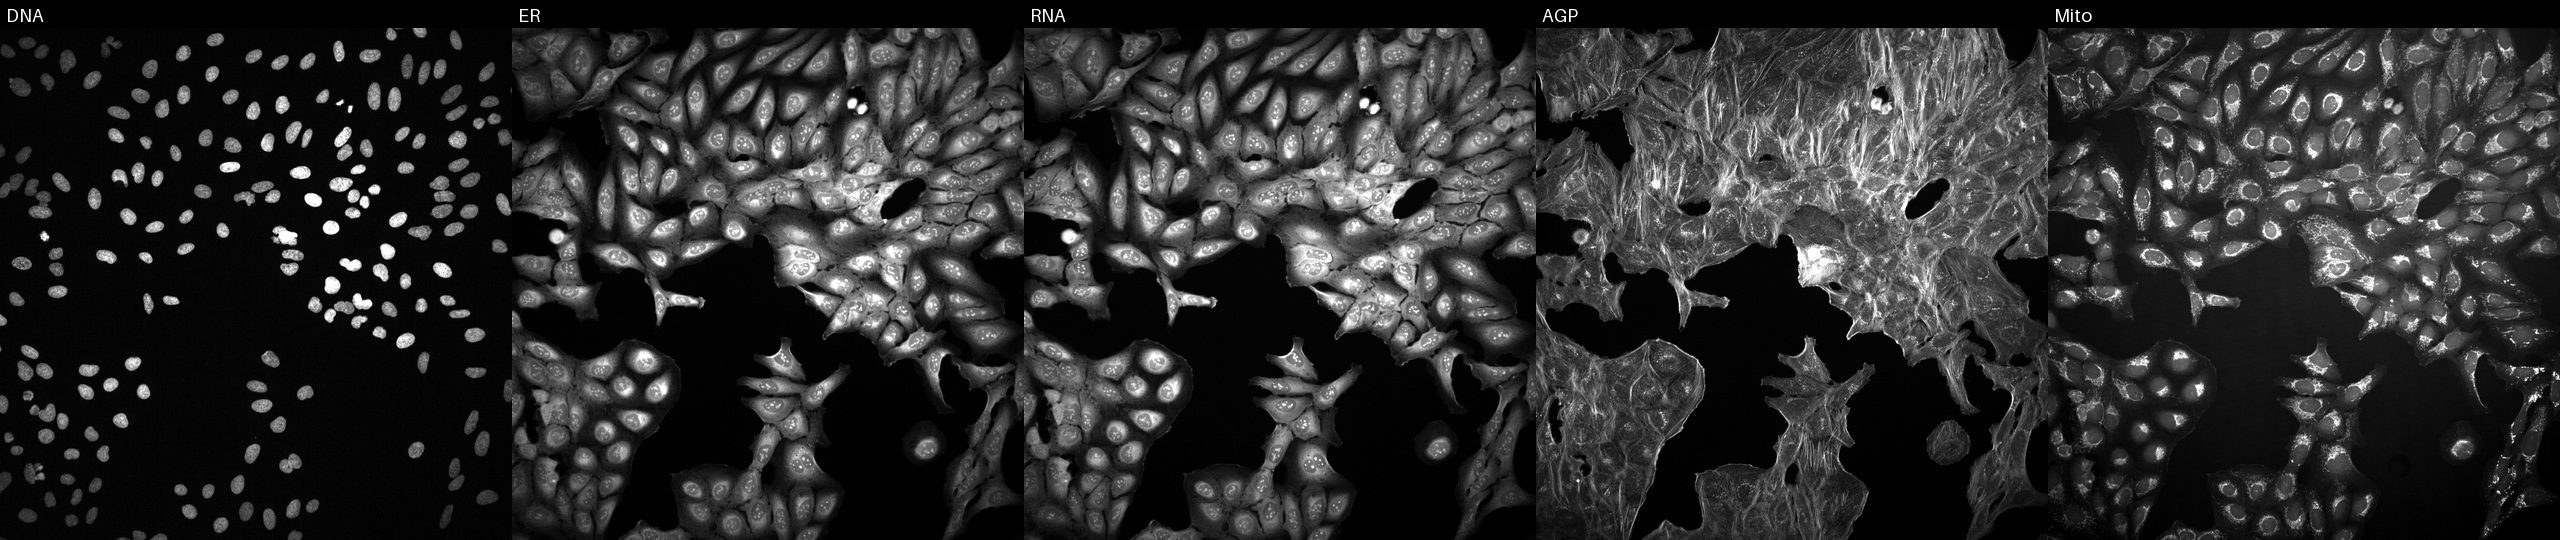
This image strip shows the five Cell Painting channels for a single field of U2OS cells perturbed with a small-molecule compound (JUMP id JCP2022_092464). The five panels, left to right, show DNA (nuclei); ER (endoplasmic reticulum); RNA (nucleoli and cytoplasmic RNA); AGP (actin cytoskeleton, Golgi, and plasma membrane); Mito (mitochondria).